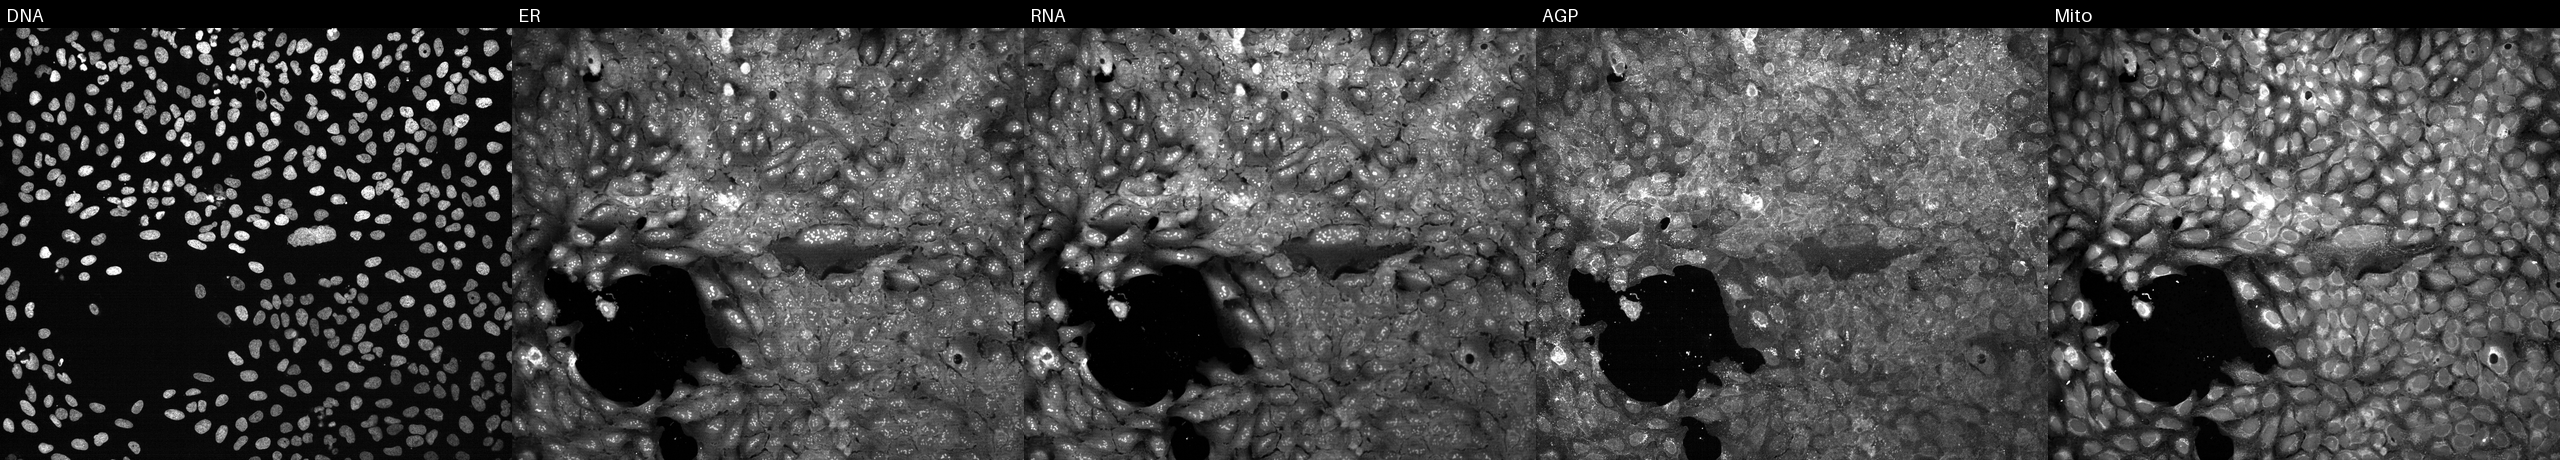
Five-channel Cell Painting image of U2OS cells CRISPR-edited to disrupt CYP4F11 (JUMP id JCP2022_801652). From left to right: Hoechst 33342, concanavalin A, SYTO 14, phalloidin and WGA, MitoTracker.